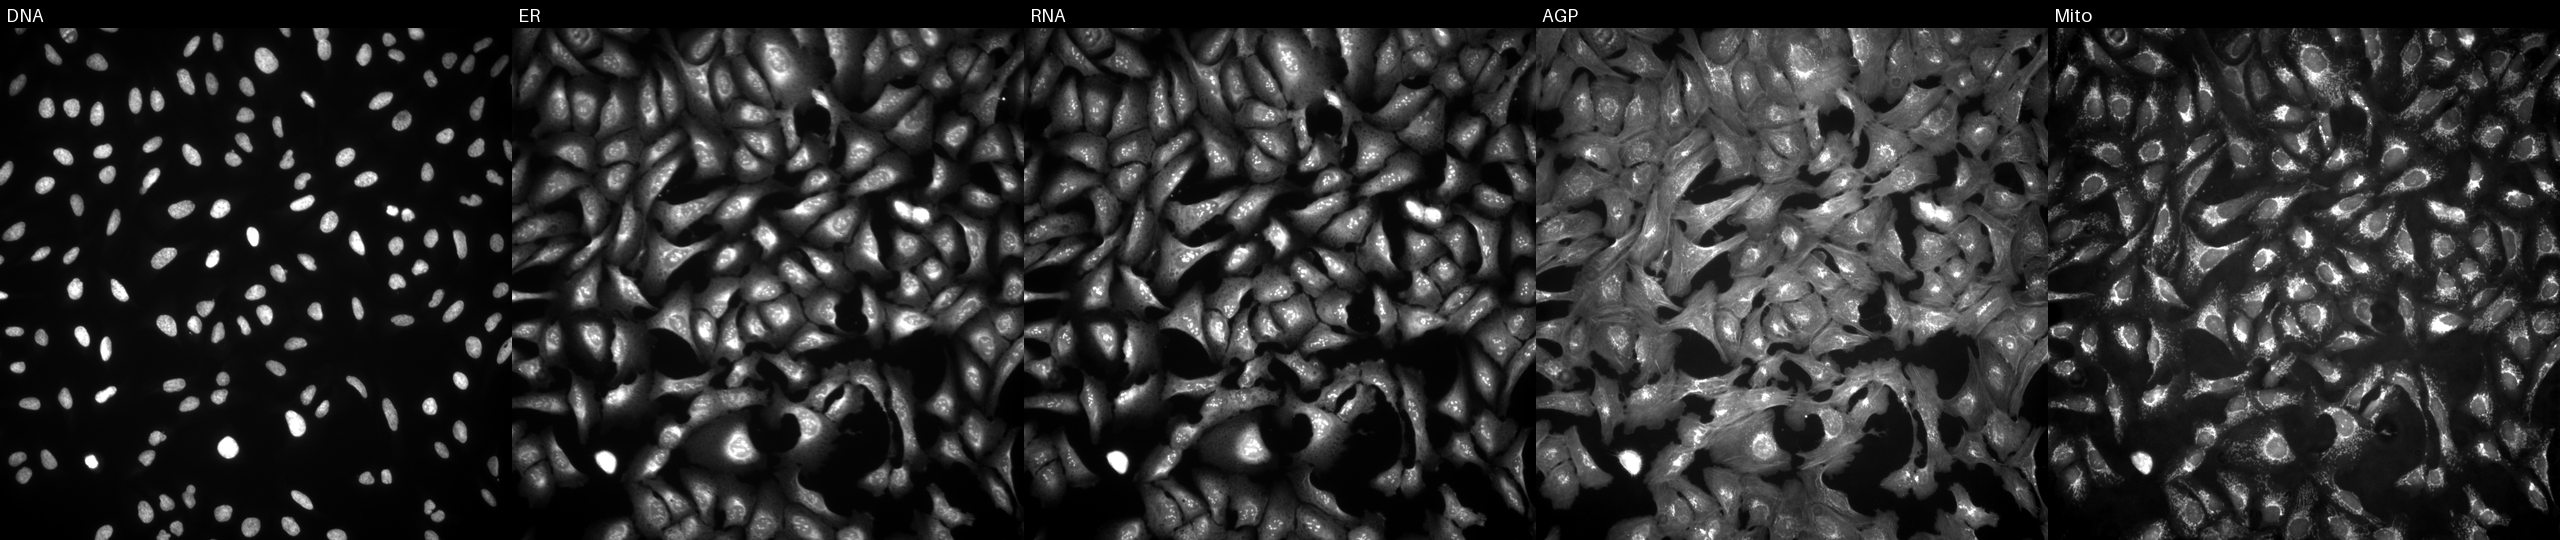
High-content fluorescence microscopy (Cell Painting). Cell line: U2OS. Perturbation: untreated (empty-well control) (JUMP id JCP2022_999999). Panels show, left to right, DNA (nuclei); ER (endoplasmic reticulum); RNA (nucleoli and cytoplasmic RNA); AGP (actin cytoskeleton, Golgi, and plasma membrane); Mito (mitochondria).